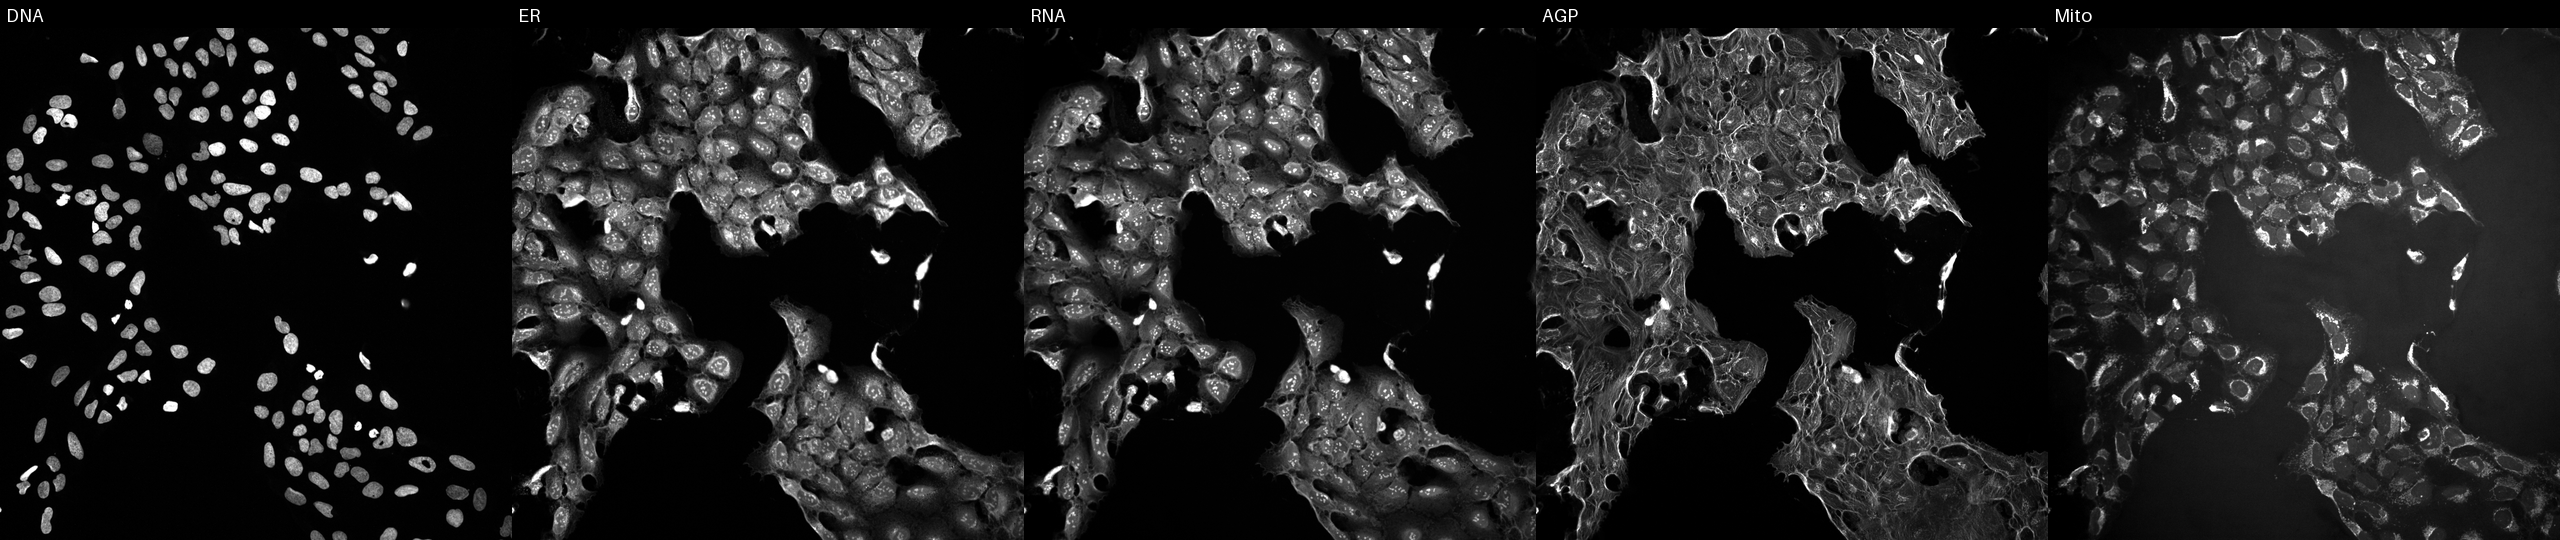
JUMP Cell Painting — TARGET2 plate. U2OS cells perturbed with a small-molecule compound. Panels show, left to right, Hoechst 33342, concanavalin A, SYTO 14, phalloidin and WGA, MitoTracker. Source 10, plate Dest210726-160150, well N03.